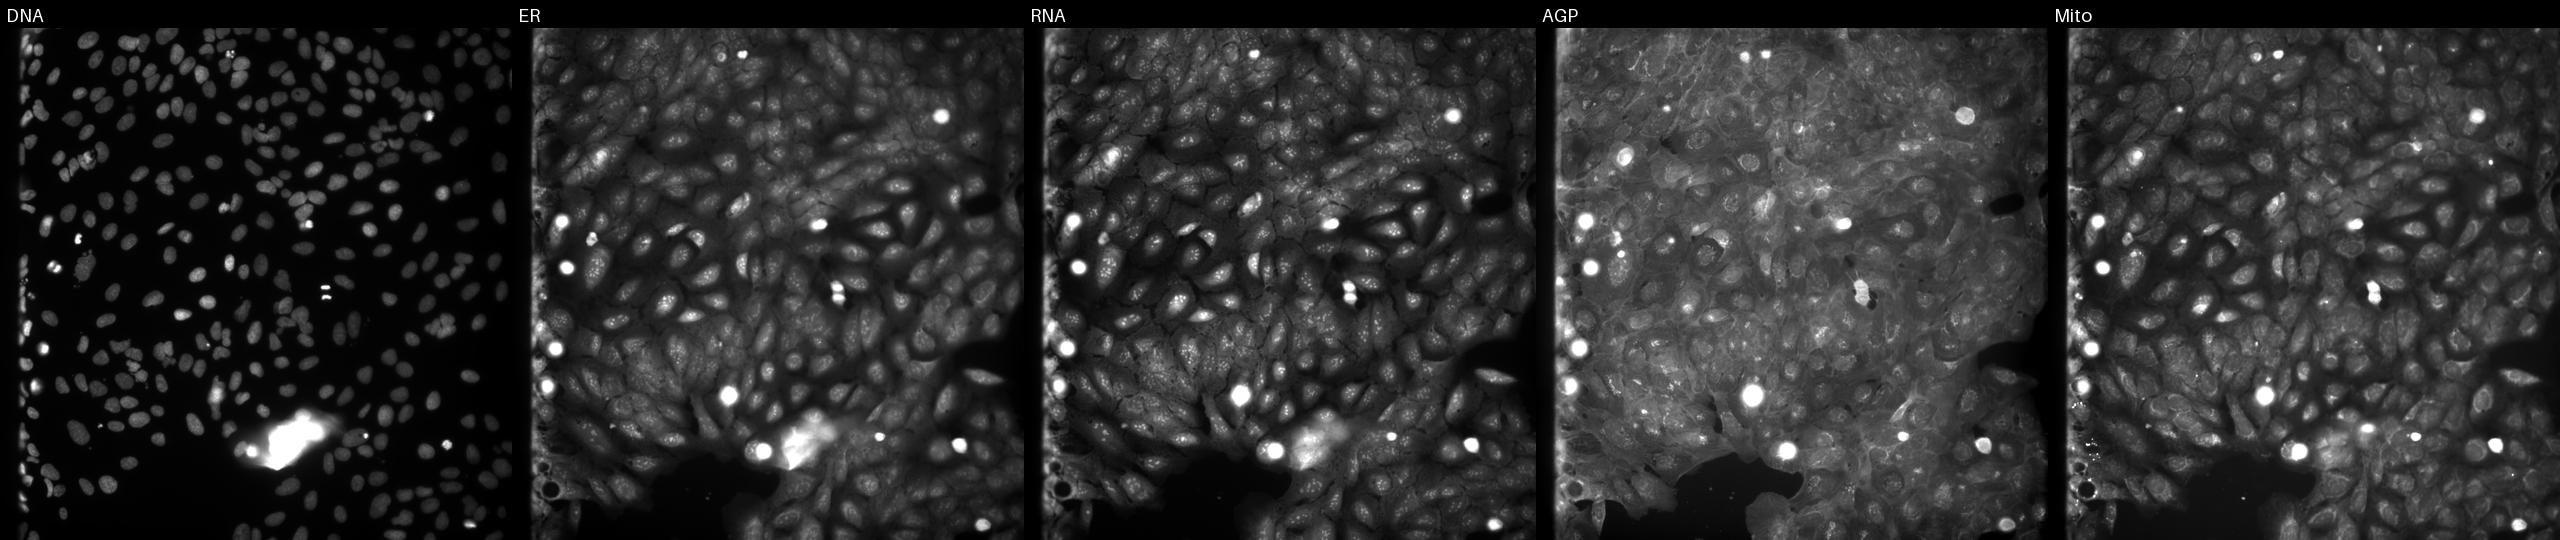
JUMP Cell Painting — COMPOUND plate. U2OS cells perturbed with a small-molecule compound (InChIKey JHZNFRUVABFCJF-UHFFFAOYSA-N) (JUMP id JCP2022_039899). Channels (left→right): Hoechst 33342, concanavalin A, SYTO 14, phalloidin and WGA, MitoTracker.